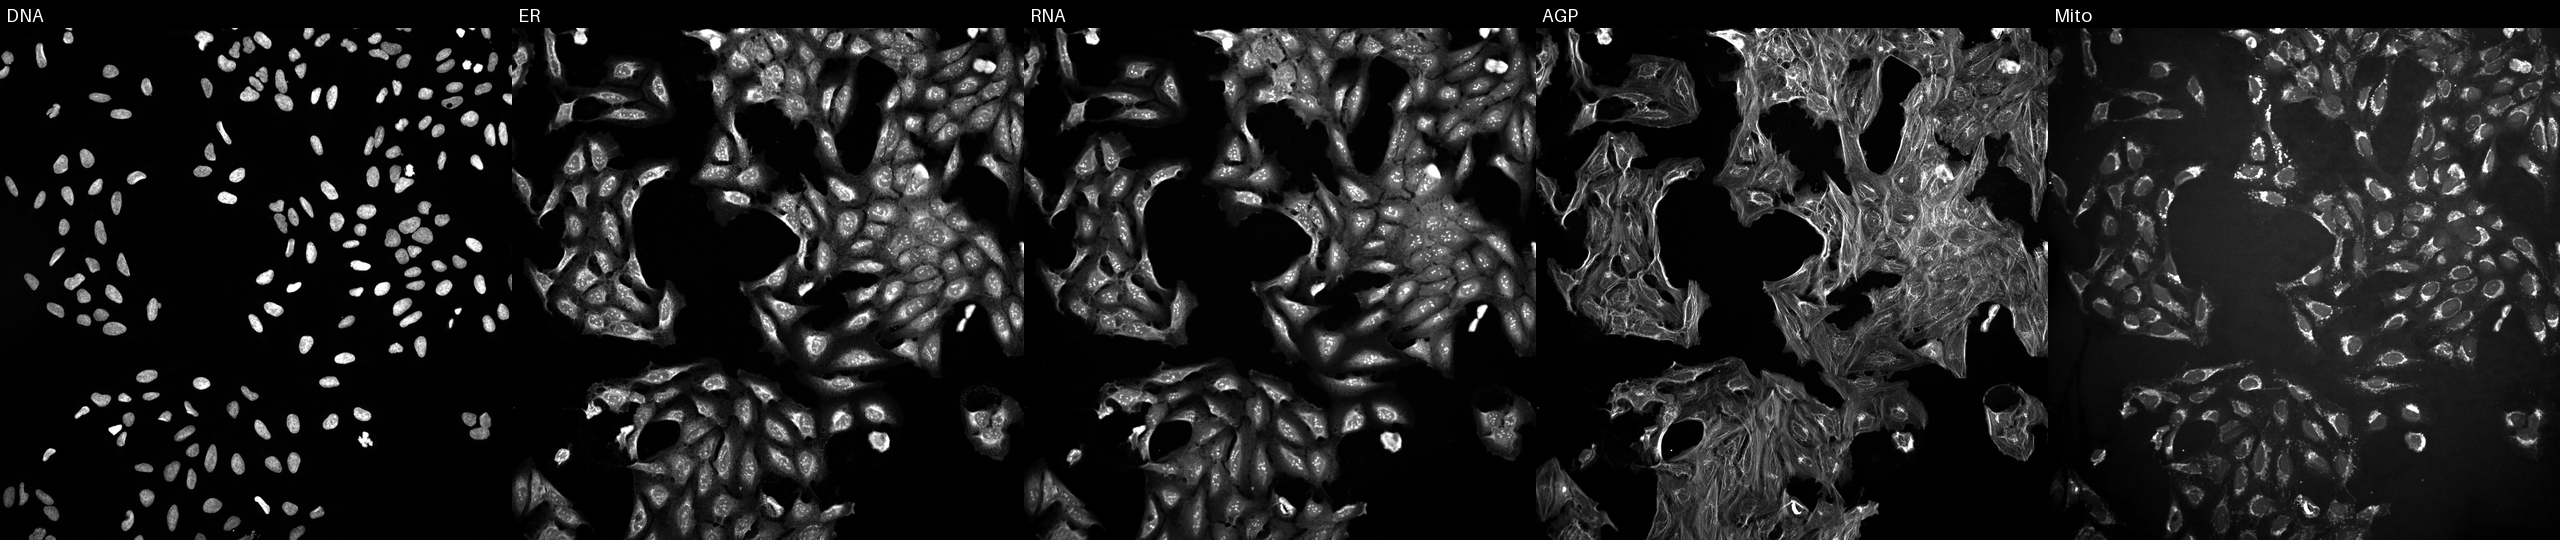
JUMP Cell Painting — TARGET2 plate. U2OS cells treated with DMSO vehicle only (negative control). The five panels, left to right, show DNA, ER, RNA, AGP, and Mito. Source 10, plate Dest210727-153003, well D03.